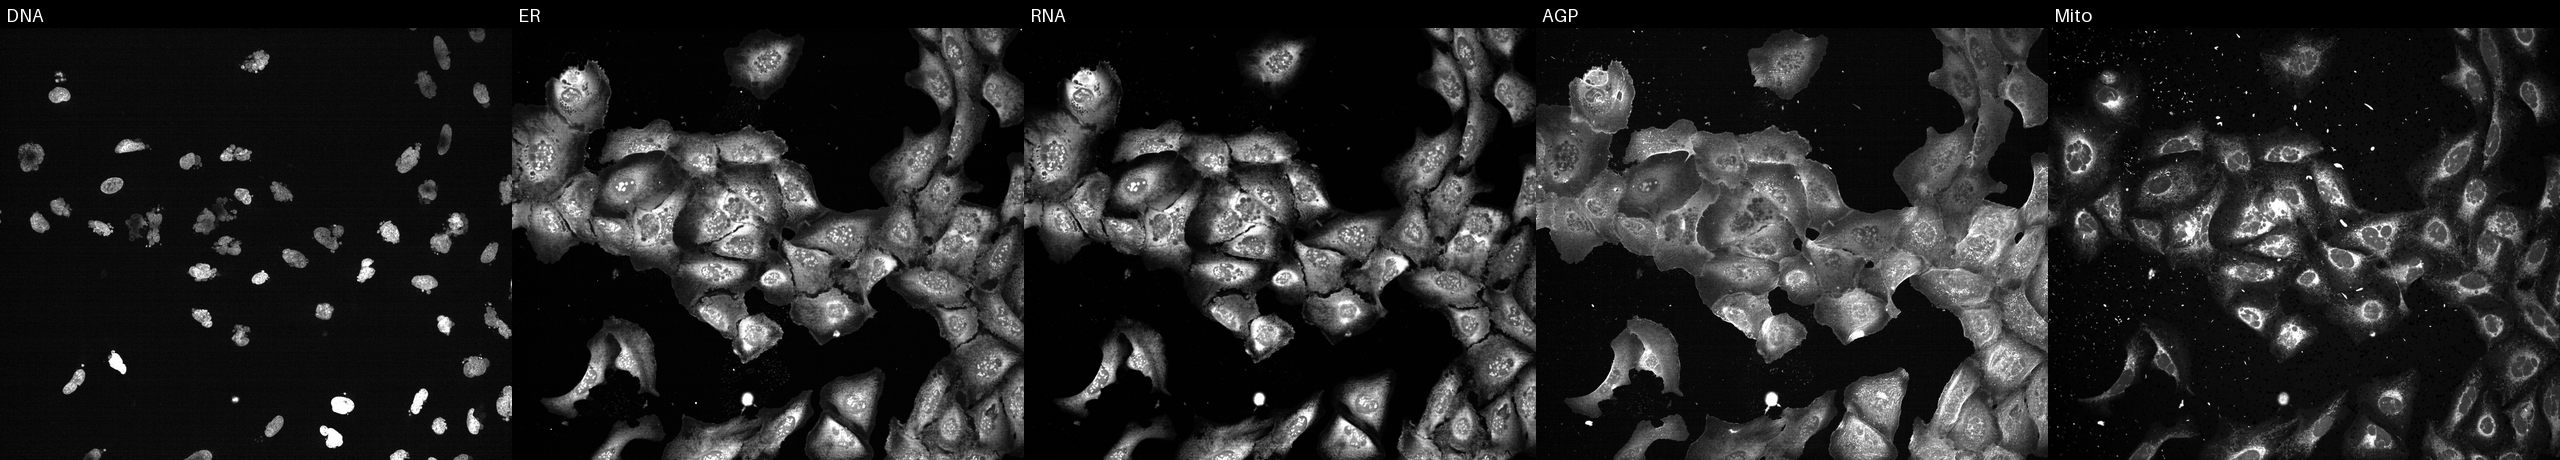
This image strip shows the five Cell Painting channels for a single field of U2OS cells exposed to the positive-control compound AMG900. The five panels, left to right, show DNA (nuclei); ER (endoplasmic reticulum); RNA (nucleoli and cytoplasmic RNA); AGP (actin cytoskeleton, Golgi, and plasma membrane); Mito (mitochondria). Source 13, plate CP-CC9-R2-01, well C01.